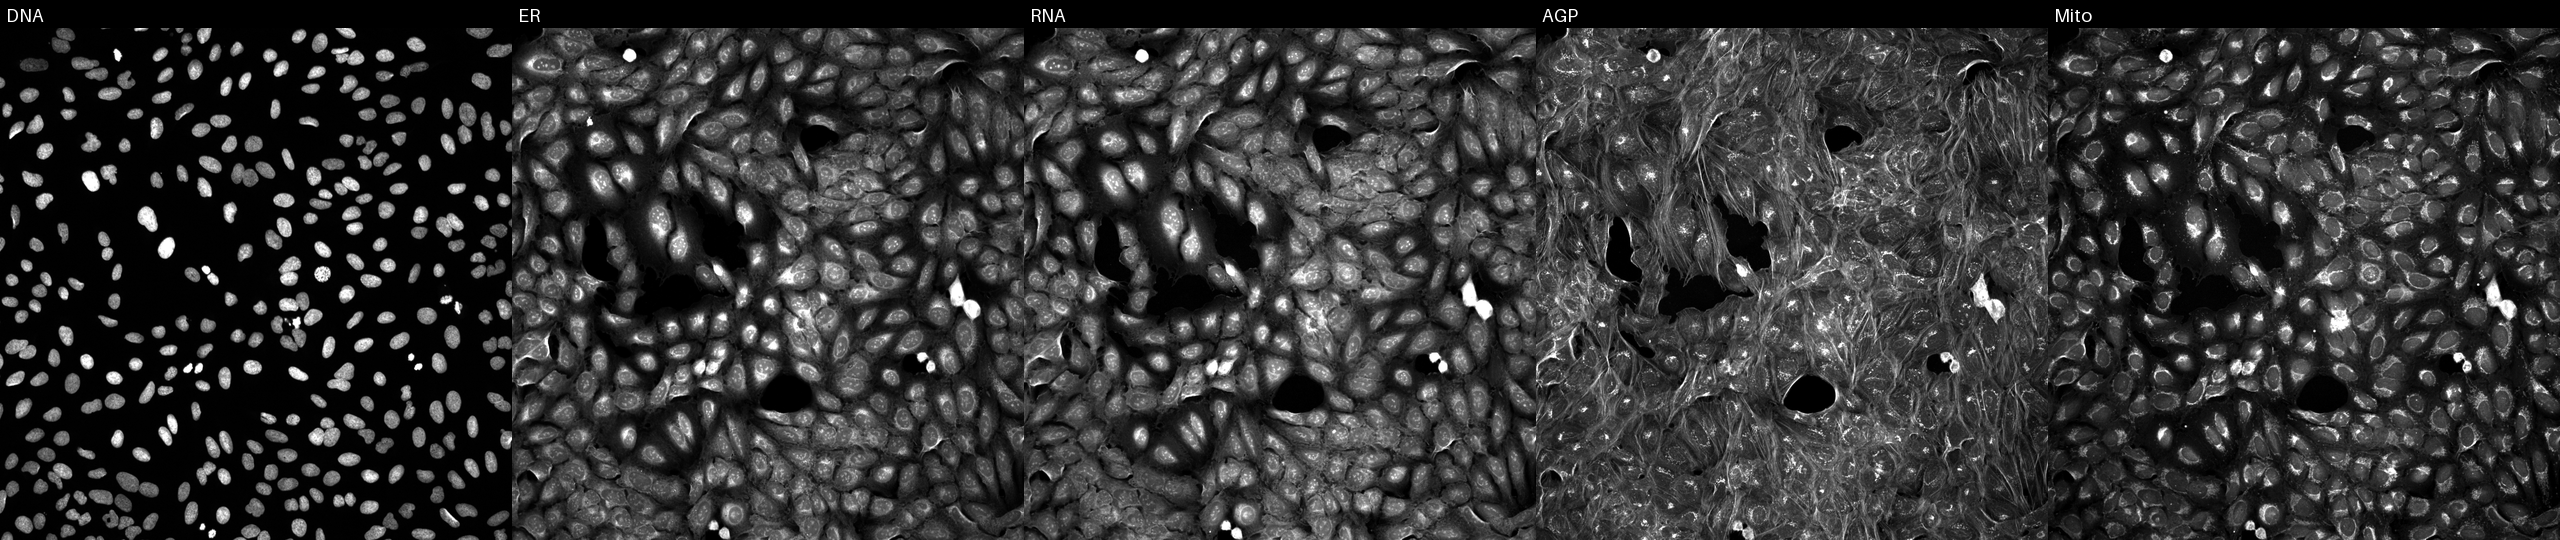
U2OS cells, Cell Painting assay, treated with a small-molecule compound (InChIKey PYNXFZCZUAOOQC-UHFFFAOYSA-N). Channels (left→right): DNA, ER, RNA, AGP, and Mito. Each panel is percentile-stretched 16-bit fluorescence.